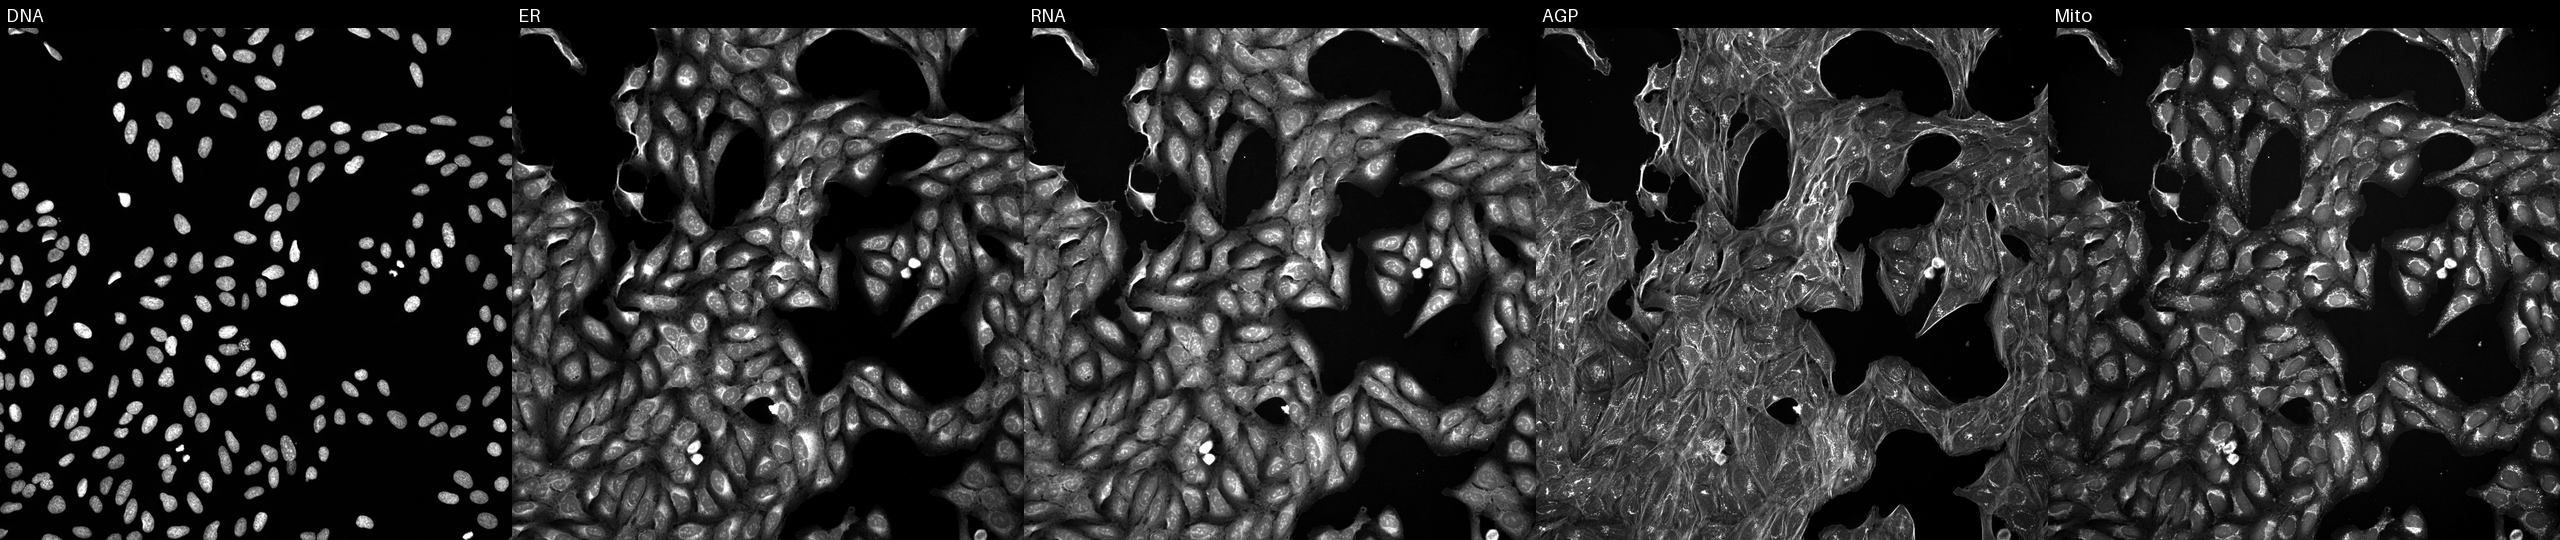
The five panels, left to right, show DNA, ER, RNA, AGP, and Mito. U2OS osteosarcoma cells perturbed with a small-molecule compound (InChIKey CUIHSIWYWATEQL-UHFFFAOYSA-N) [SMILES: Cc1ccc(N=c2nc(N(C)c3ccc4c(C)n(C)nc4c3)cc[nH]2)cc1S(N)(=O)=O] (JUMP id JCP2022_013455). Cell Painting assay, JUMP-CP dataset. Source 5, plate ACPJUM051, well I17.